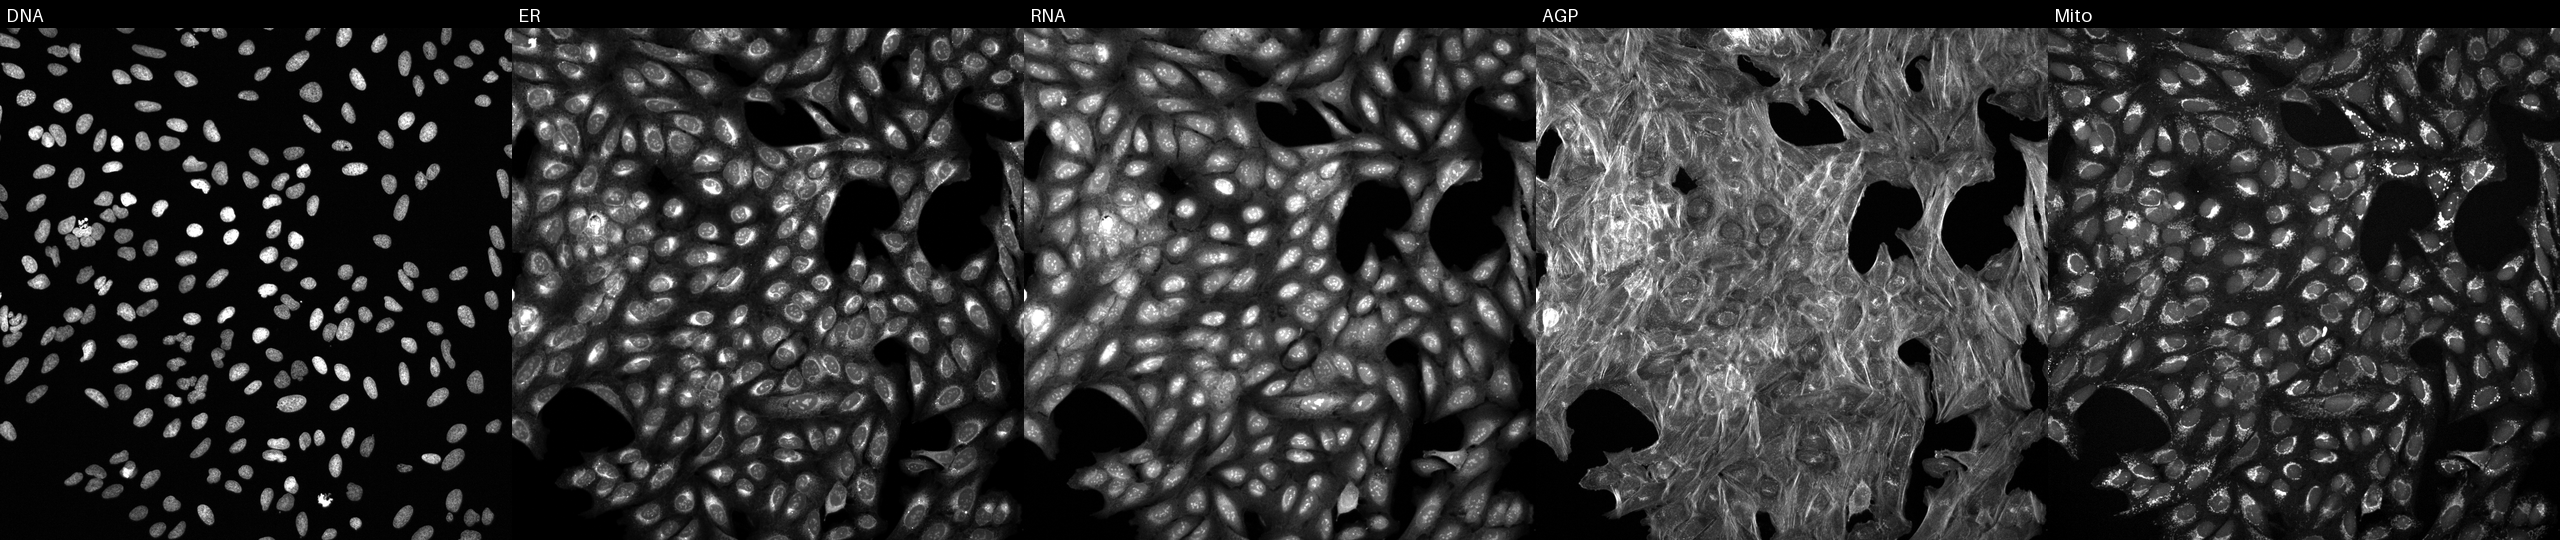
U2OS cells, Cell Painting assay, treated with a small-molecule compound (InChIKey WXPNDRBBWZMPQG-UHFFFAOYSA-N). The five panels, left to right, show DNA (nuclei); ER (endoplasmic reticulum); RNA (nucleoli and cytoplasmic RNA); AGP (actin cytoskeleton, Golgi, and plasma membrane); Mito (mitochondria). Each panel is percentile-stretched 16-bit fluorescence.